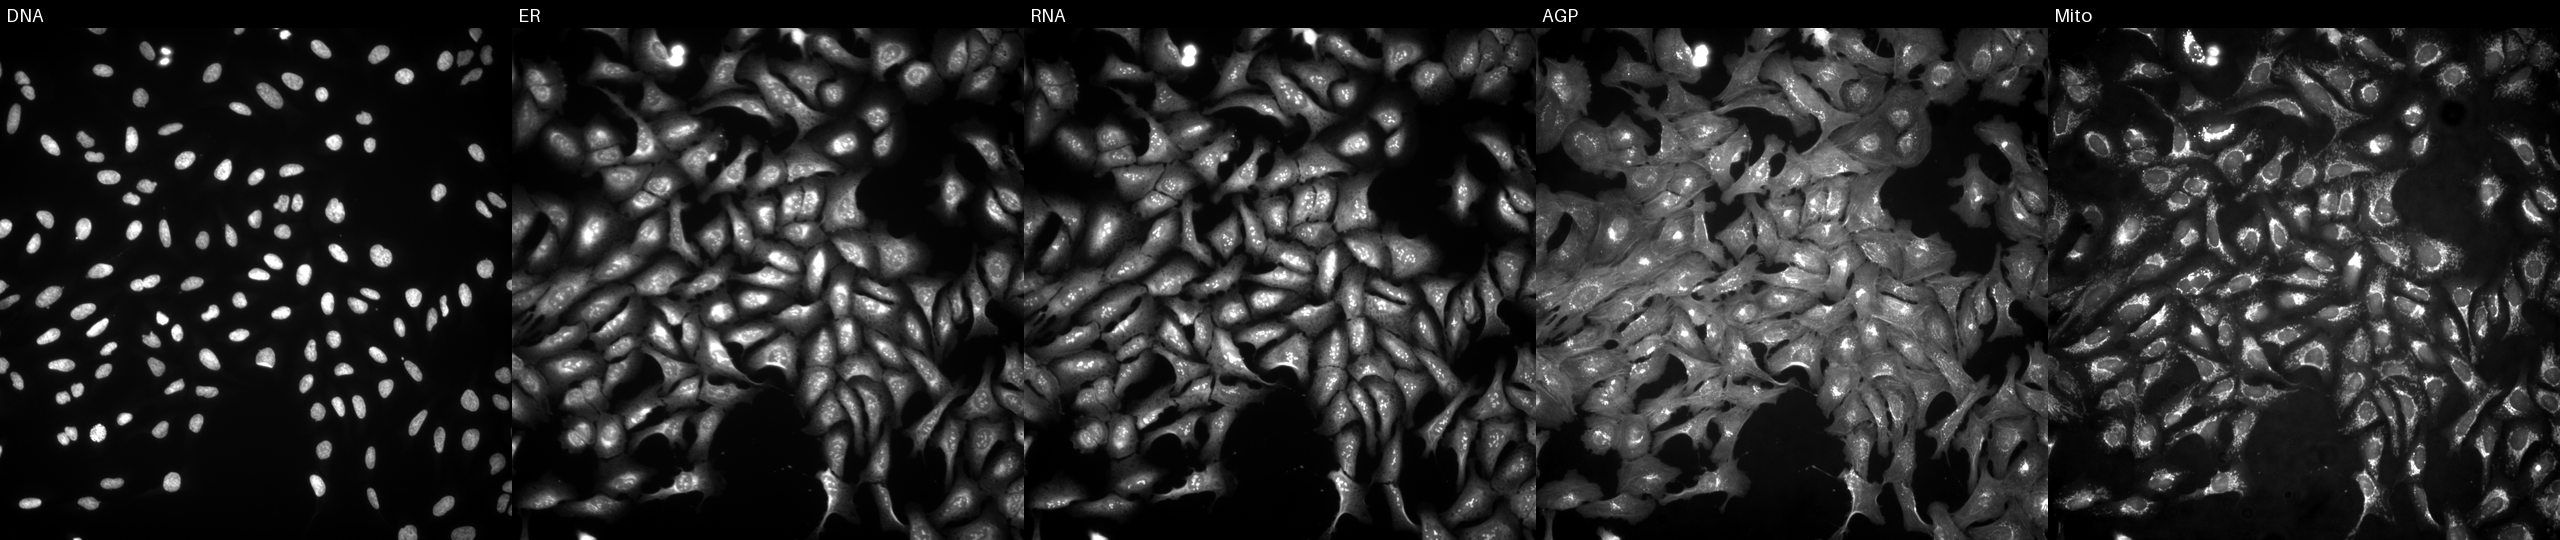
The five panels, left to right, show Hoechst 33342, concanavalin A, SYTO 14, phalloidin and WGA, MitoTracker. U2OS osteosarcoma cells transduced with an ORF construct for SNAPC5. Cell Painting assay, JUMP-CP dataset. Source 4, plate BR00123509, well H07.